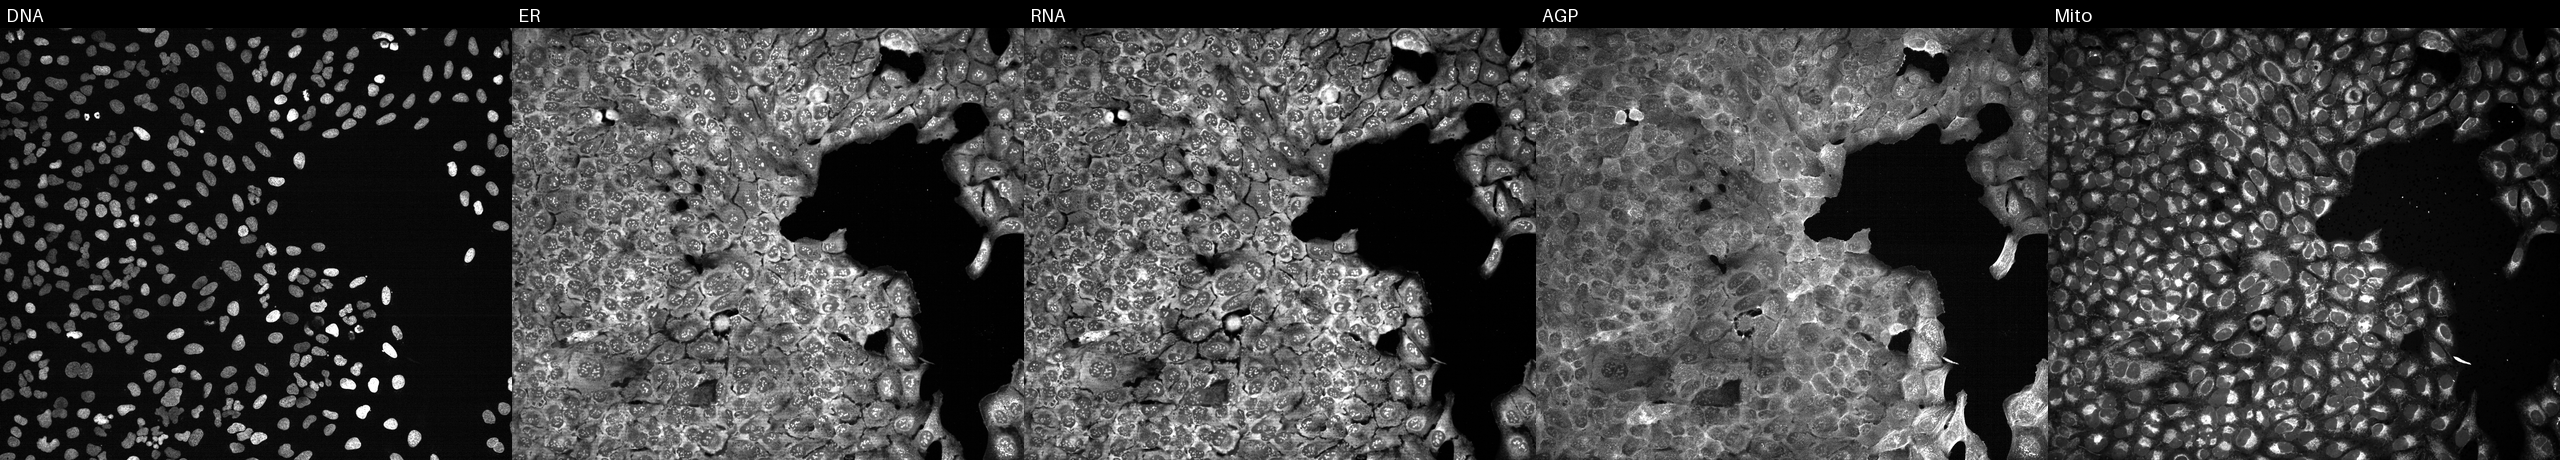
JUMP Cell Painting — CRISPR plate. U2OS cells CRISPR-edited to disrupt PIWIL1. Panels show, left to right, DNA, ER, RNA, AGP, and Mito.